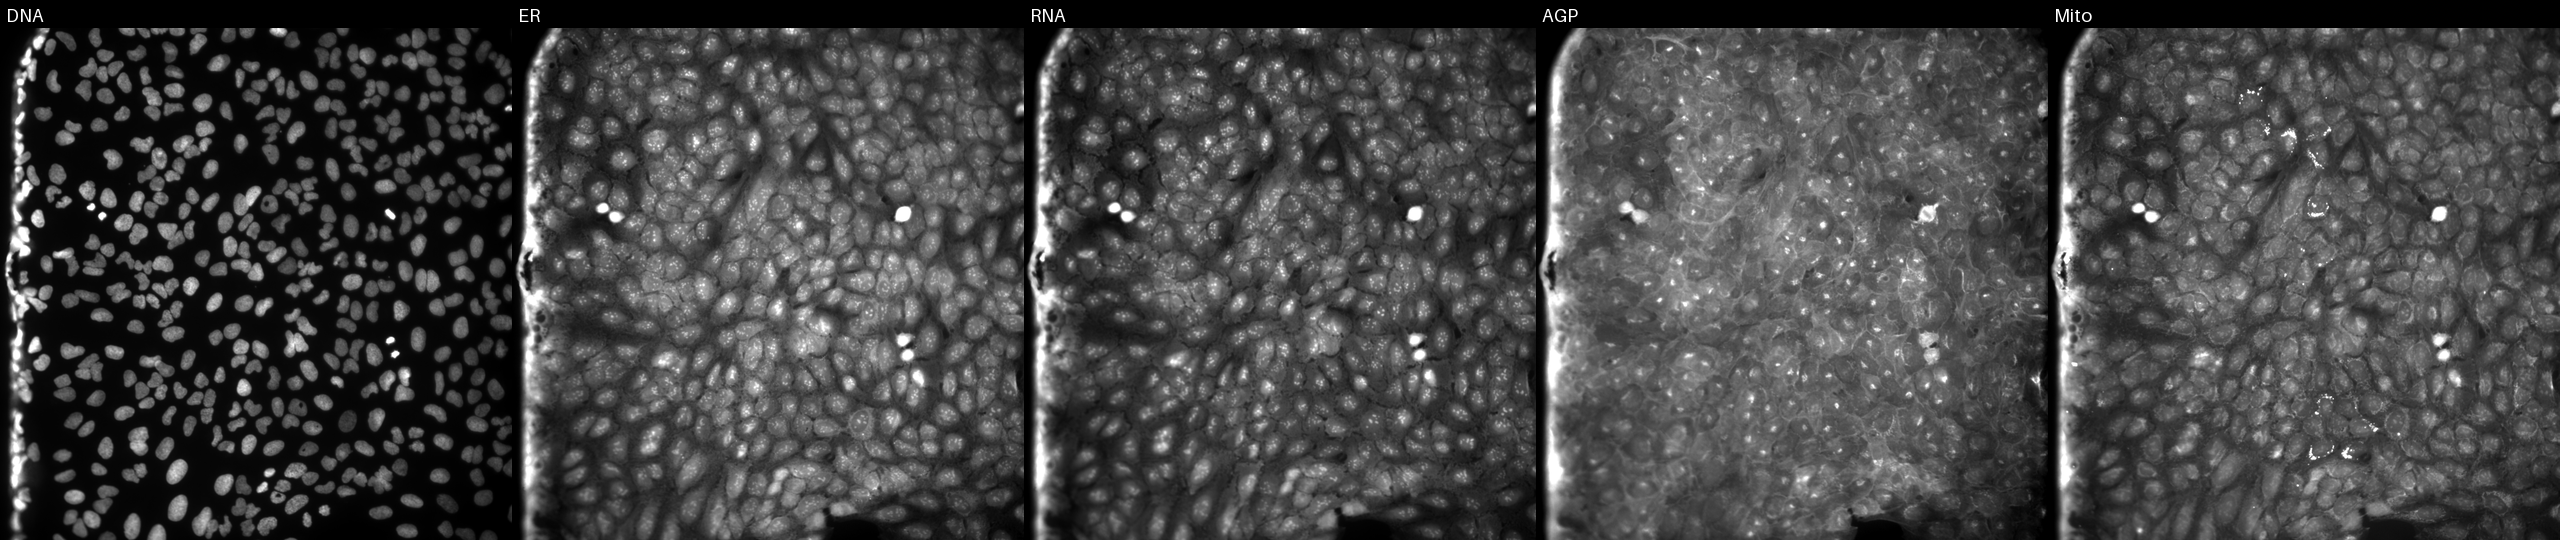
This image strip shows the five Cell Painting channels for a single field of U2OS cells exposed to DMSO alone as a negative control. Channels (left→right): DNA, ER, RNA, AGP, and Mito. Source 9, plate GR00003382, well Y02.